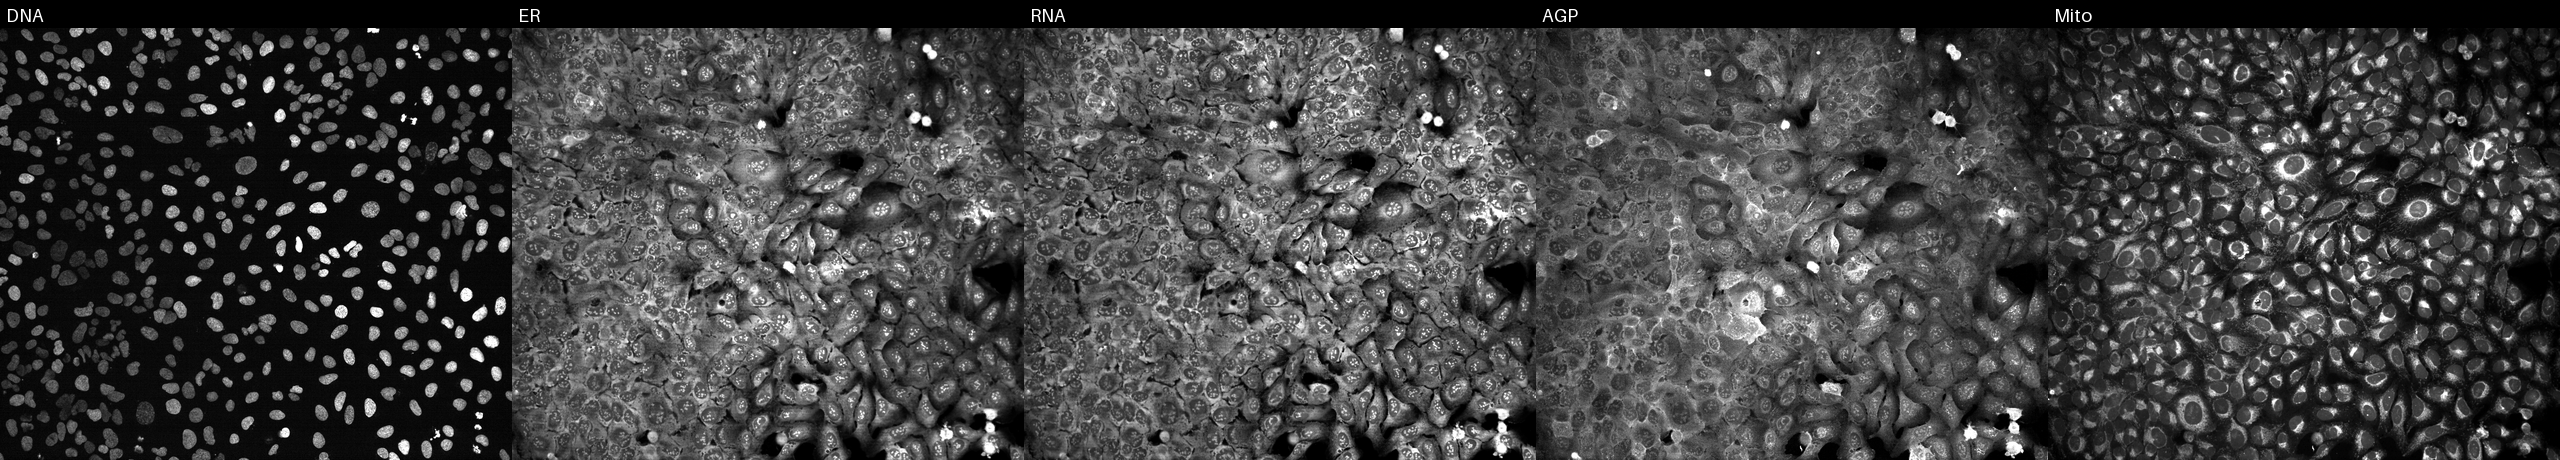
Five-channel Cell Painting image of U2OS cells with ABCB6 knocked out by CRISPR (JUMP id JCP2022_800036). Channels (left→right): DNA (nuclei); ER (endoplasmic reticulum); RNA (nucleoli and cytoplasmic RNA); AGP (actin cytoskeleton, Golgi, and plasma membrane); Mito (mitochondria).